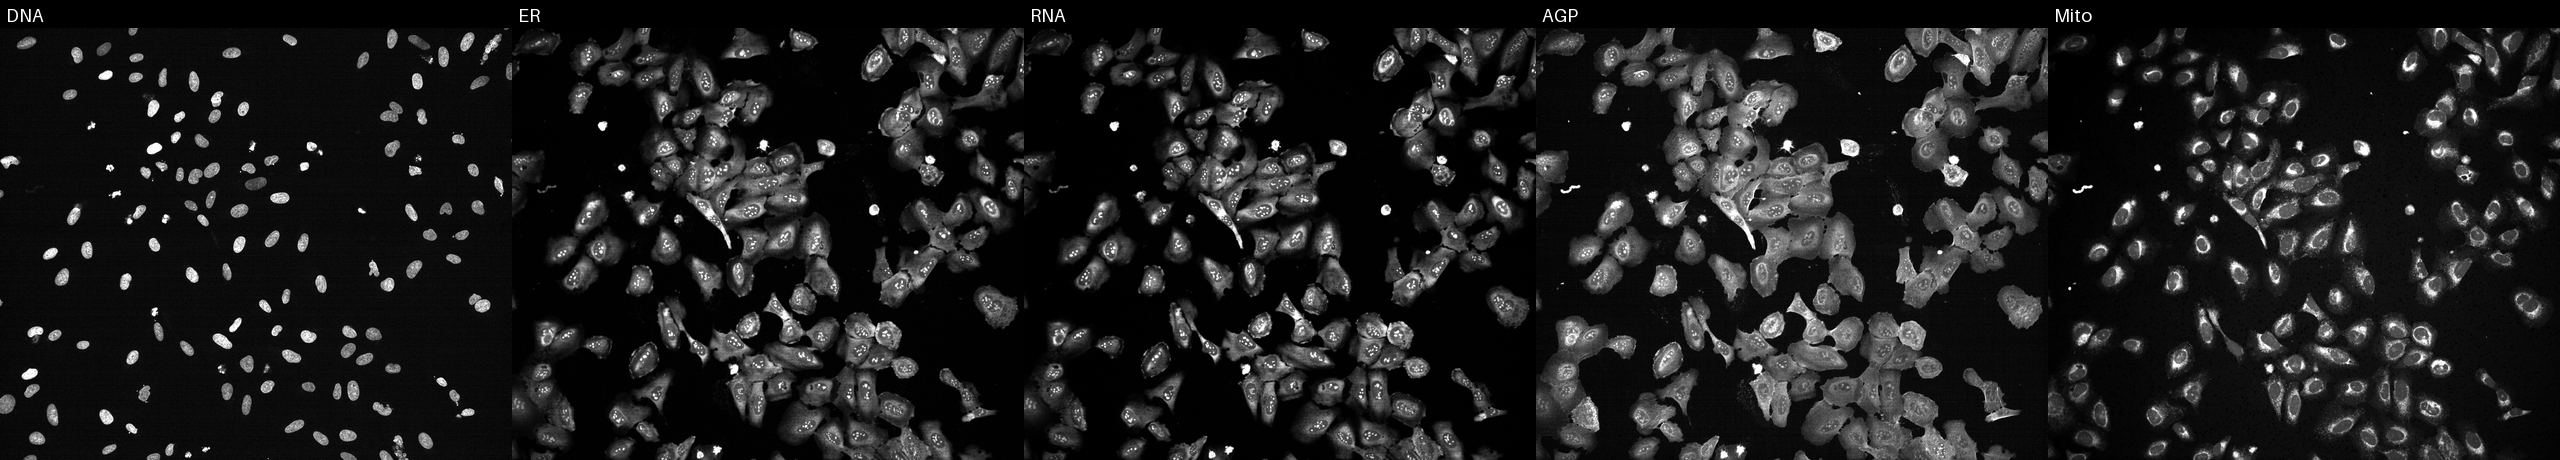
Panels show, left to right, DNA, ER, RNA, AGP, and Mito. U2OS osteosarcoma cells exposed to the positive-control compound TC-S-7004. Cell Painting assay, JUMP-CP dataset. Source 13, plate CP-CC9-R3-02, well L24.